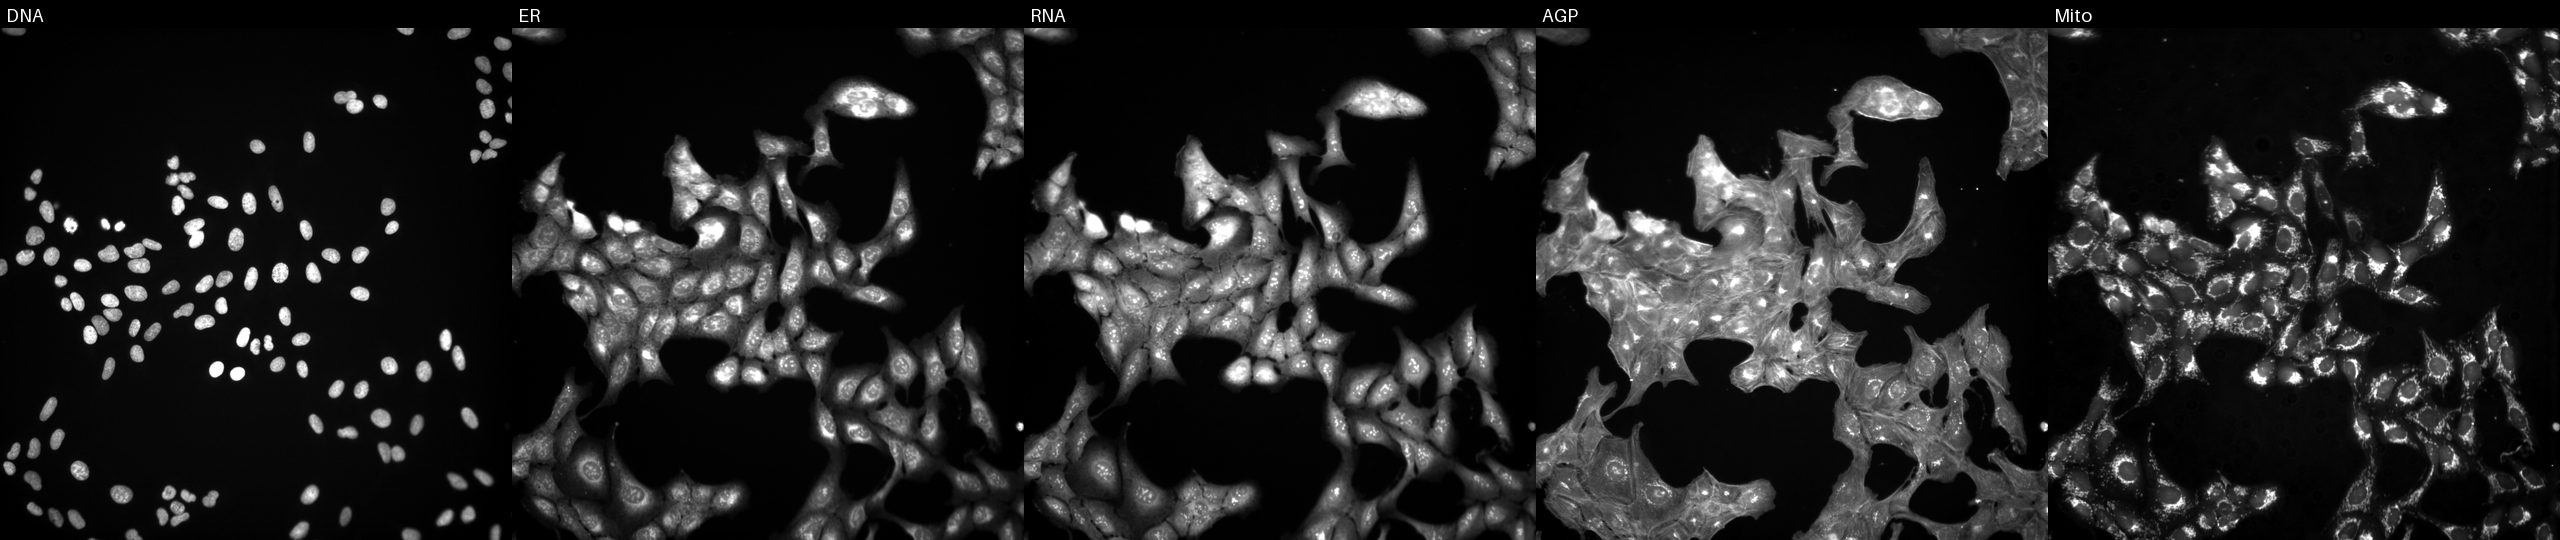
The five panels, left to right, show DNA, ER, RNA, AGP, and Mito. U2OS osteosarcoma cells treated with DMSO vehicle only (negative control) (JUMP id JCP2022_033924). Cell Painting assay, JUMP-CP dataset. Source 3, plate JCPQC051, well P24.